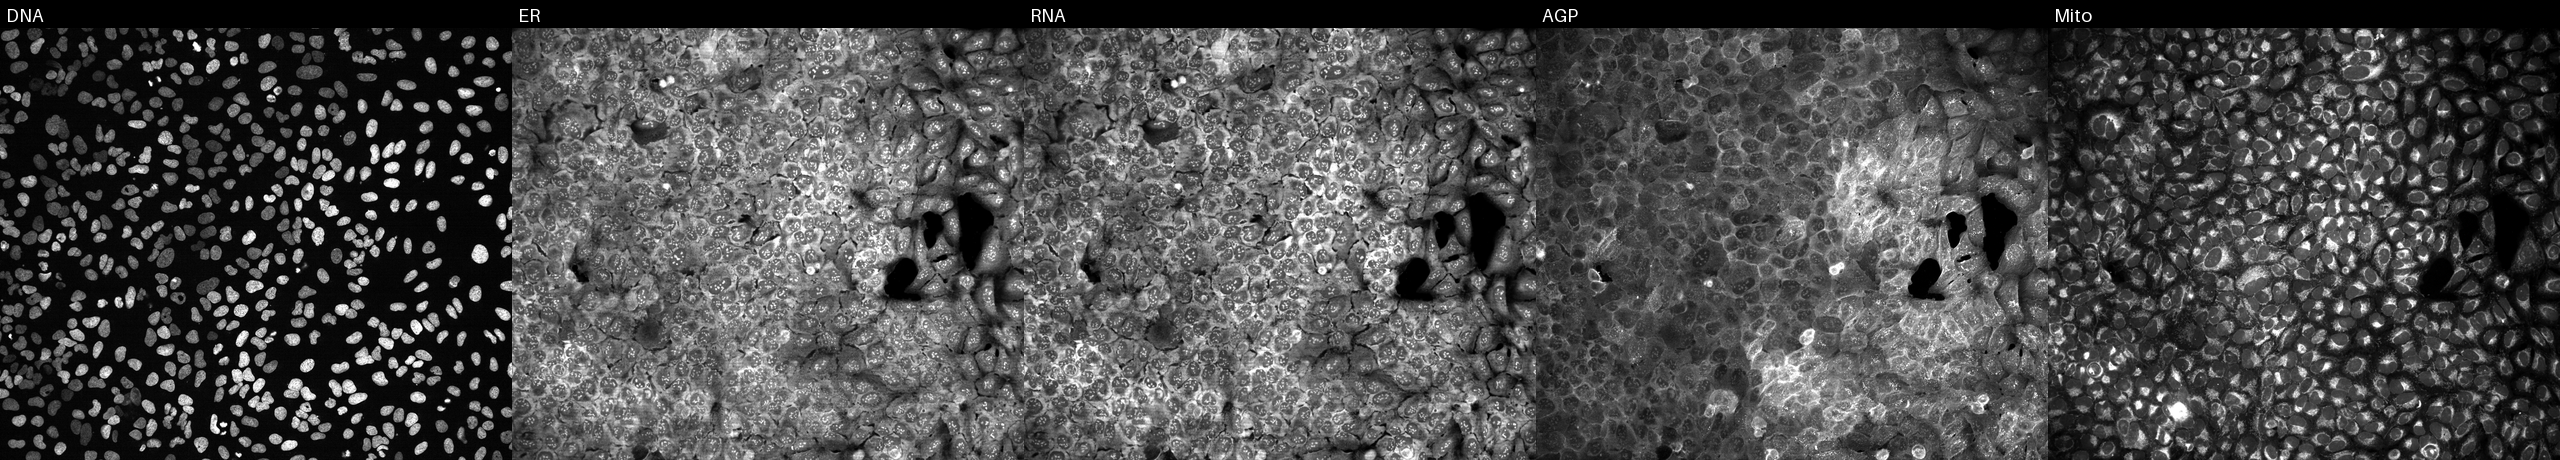
High-content fluorescence microscopy (Cell Painting). Cell line: U2OS. Perturbation: with PSMA8 knocked out by CRISPR. From left to right: DNA (nuclei); ER (endoplasmic reticulum); RNA (nucleoli and cytoplasmic RNA); AGP (actin cytoskeleton, Golgi, and plasma membrane); Mito (mitochondria).